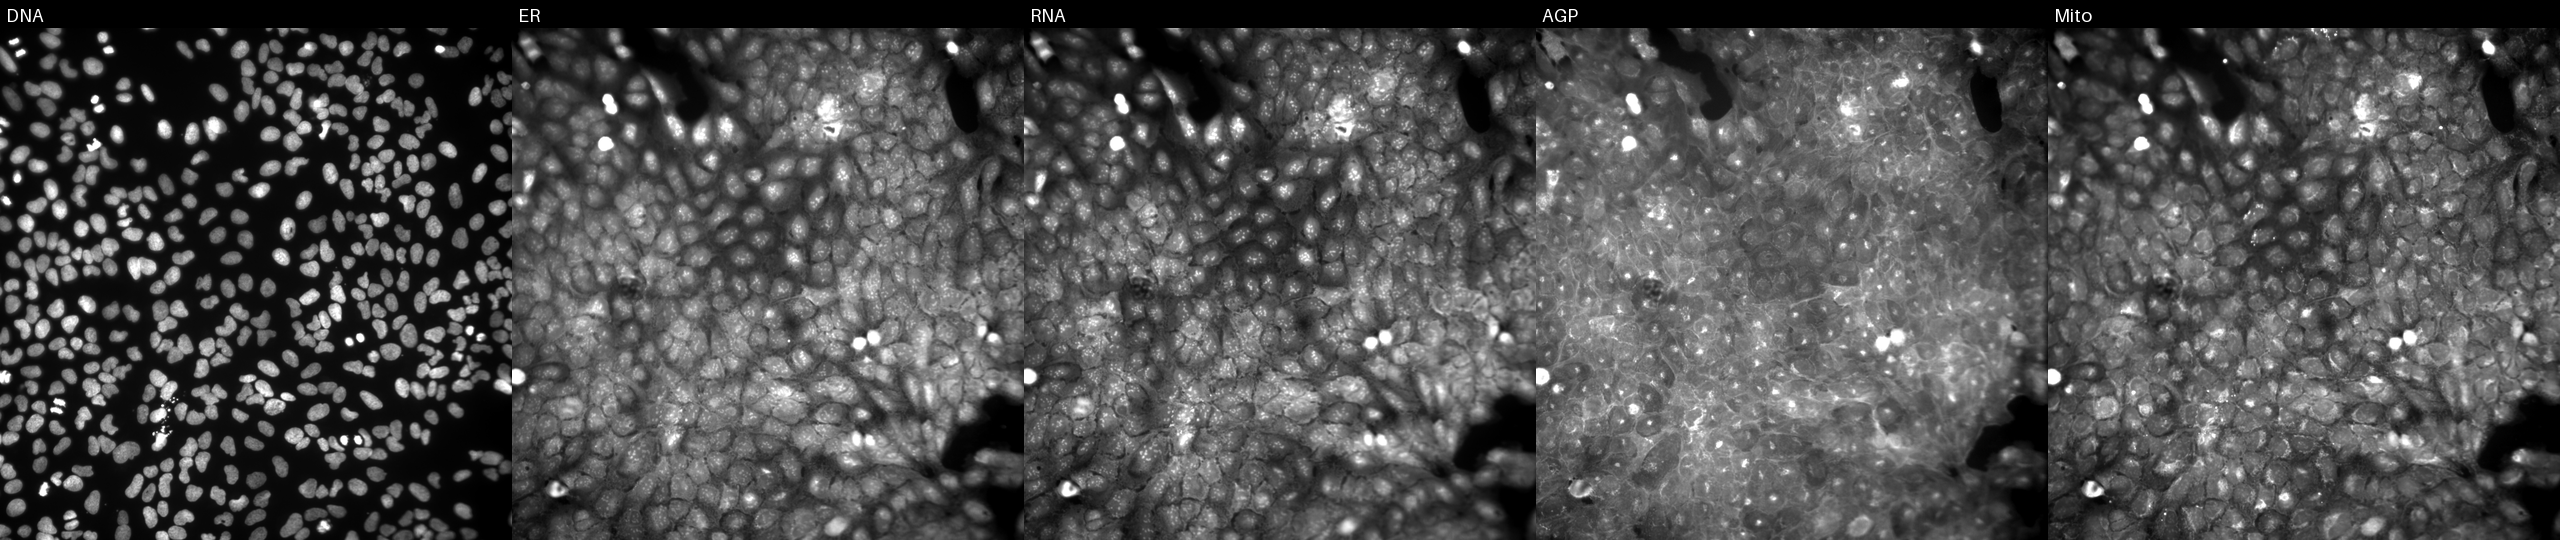
Five-channel Cell Painting image of U2OS cells treated with DMSO vehicle only (negative control) (JUMP id JCP2022_033924). Channels (left→right): Hoechst 33342, concanavalin A, SYTO 14, phalloidin and WGA, MitoTracker. Source 9, plate GR00003382, well AC47.